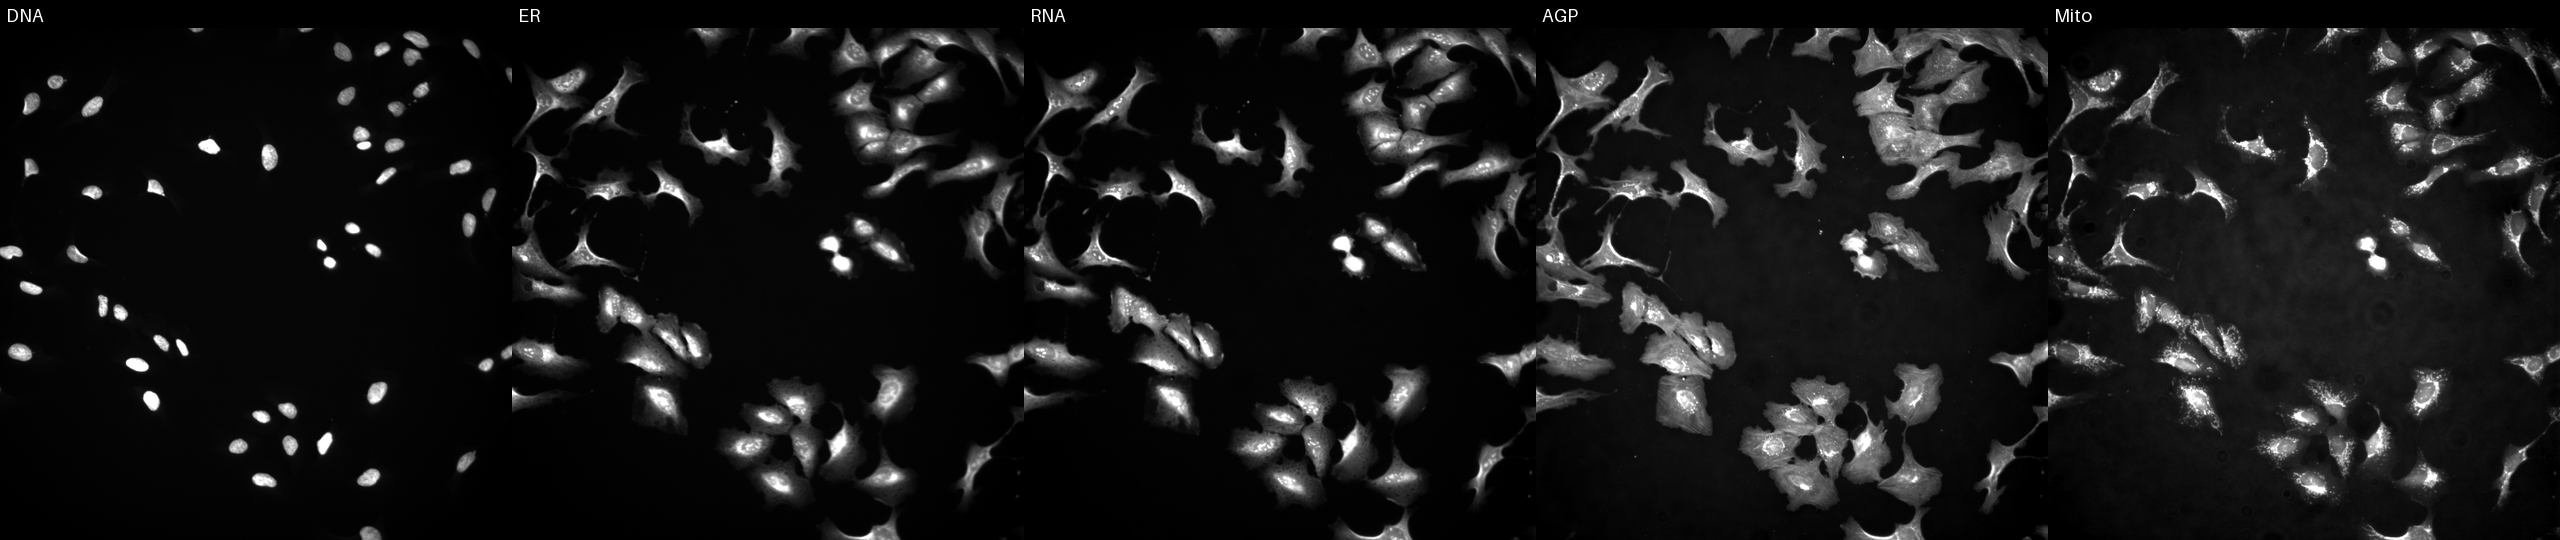
U2OS cells, Cell Painting assay, with IRAK2 overexpressed (ORF) (JUMP id JCP2022_913702). Channels (left→right): DNA (nuclei); ER (endoplasmic reticulum); RNA (nucleoli and cytoplasmic RNA); AGP (actin cytoskeleton, Golgi, and plasma membrane); Mito (mitochondria). Each panel is percentile-stretched 16-bit fluorescence. Source 4, plate BR00123945, well I23.